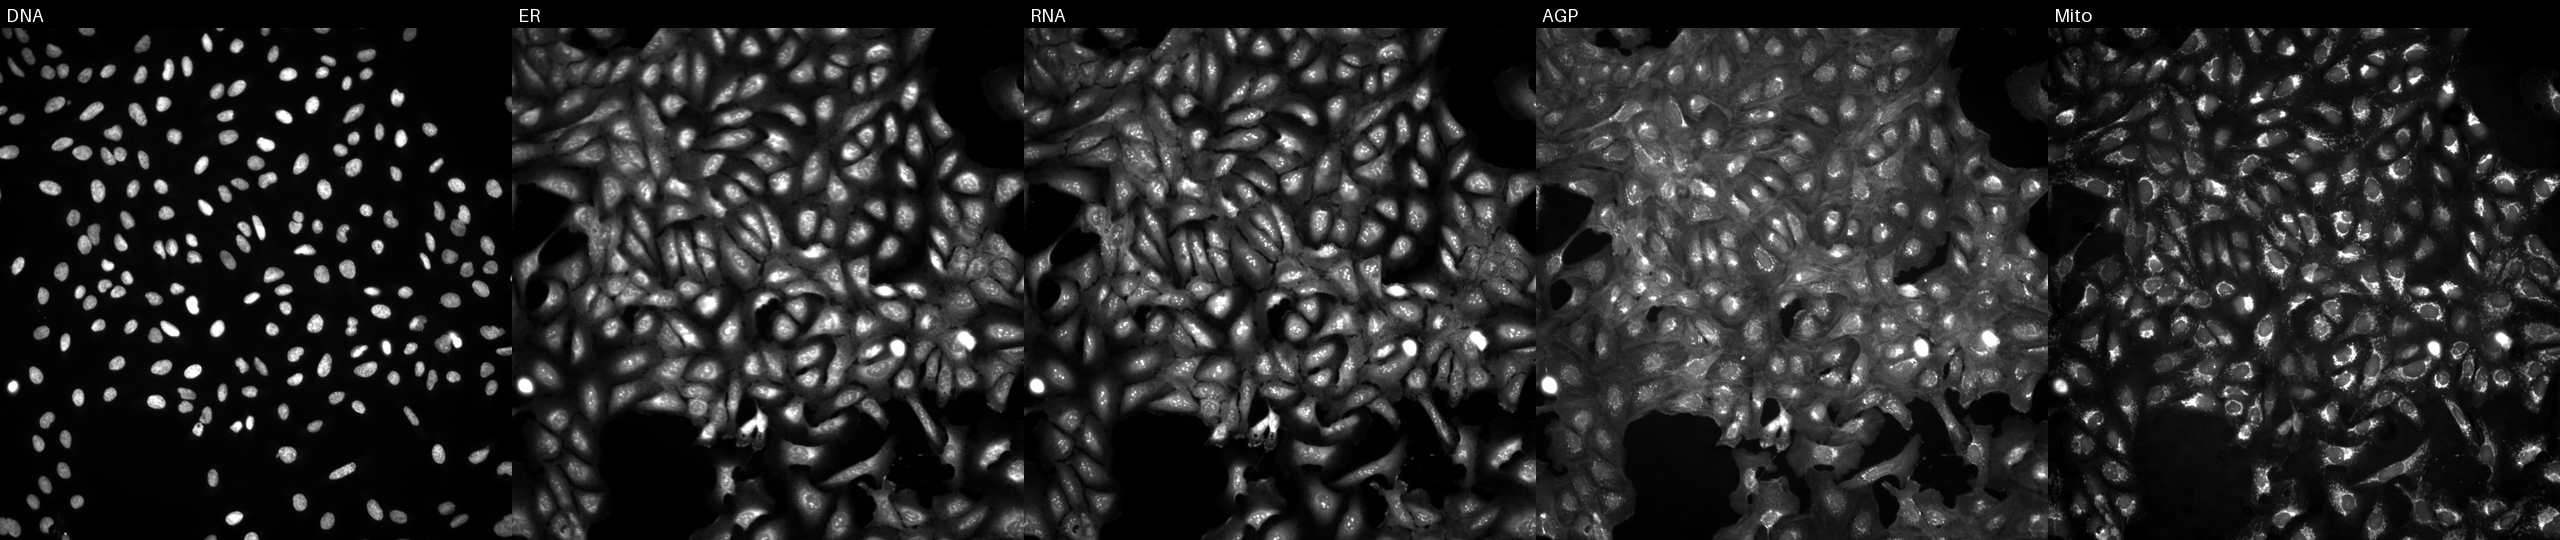
Channels (left→right): Hoechst 33342, concanavalin A, SYTO 14, phalloidin and WGA, MitoTracker. U2OS osteosarcoma cells untreated (empty-well control). Cell Painting assay, JUMP-CP dataset. Source 4, plate BR00124793, well G04.